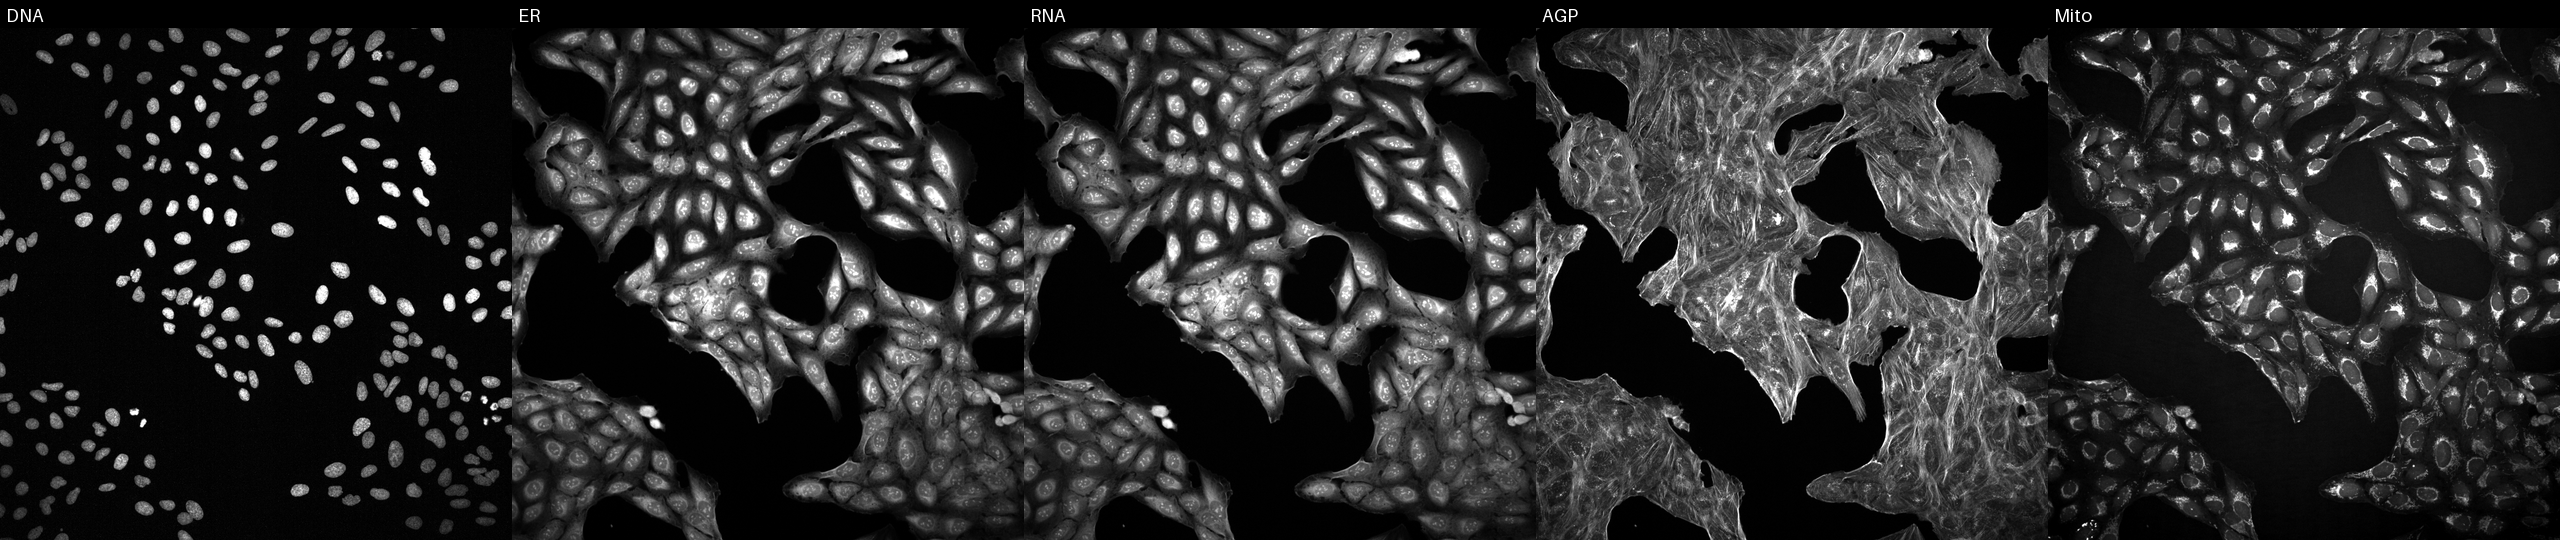
This image strip shows the five Cell Painting channels for a single field of U2OS cells exposed to a small-molecule compound [SMILES: O=C(O)CN(CCO)CCO]. Channels (left→right): DNA (nuclei); ER (endoplasmic reticulum); RNA (nucleoli and cytoplasmic RNA); AGP (actin cytoskeleton, Golgi, and plasma membrane); Mito (mitochondria). Source 2, plate 1053601756, well K05.